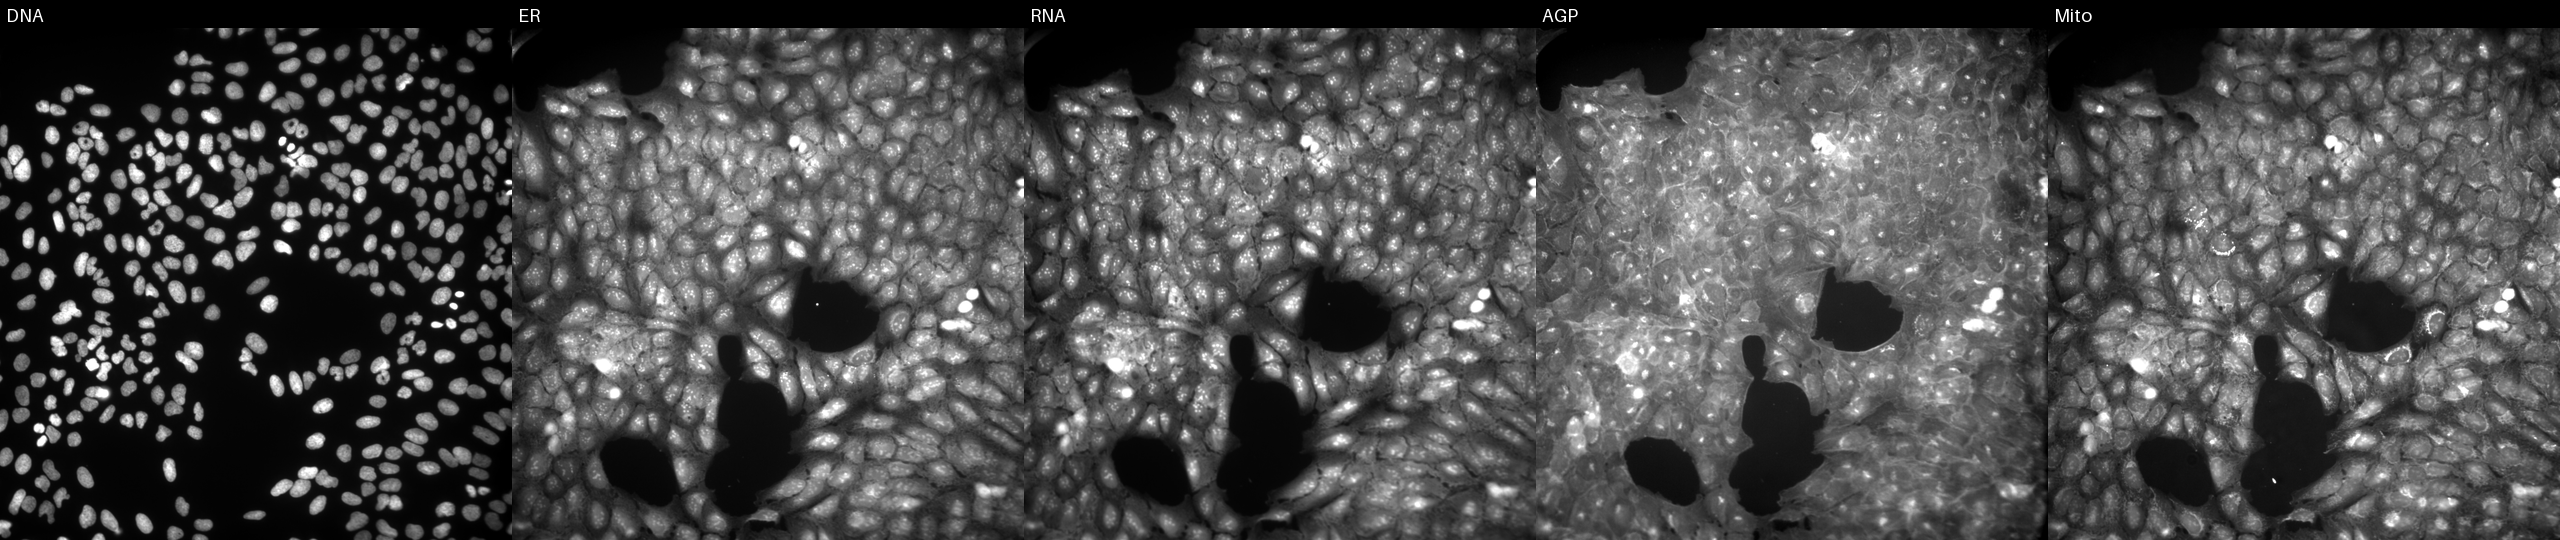
From left to right: Hoechst 33342, concanavalin A, SYTO 14, phalloidin and WGA, MitoTracker. U2OS osteosarcoma cells exposed to DMSO alone as a negative control. Cell Painting assay, JUMP-CP dataset.